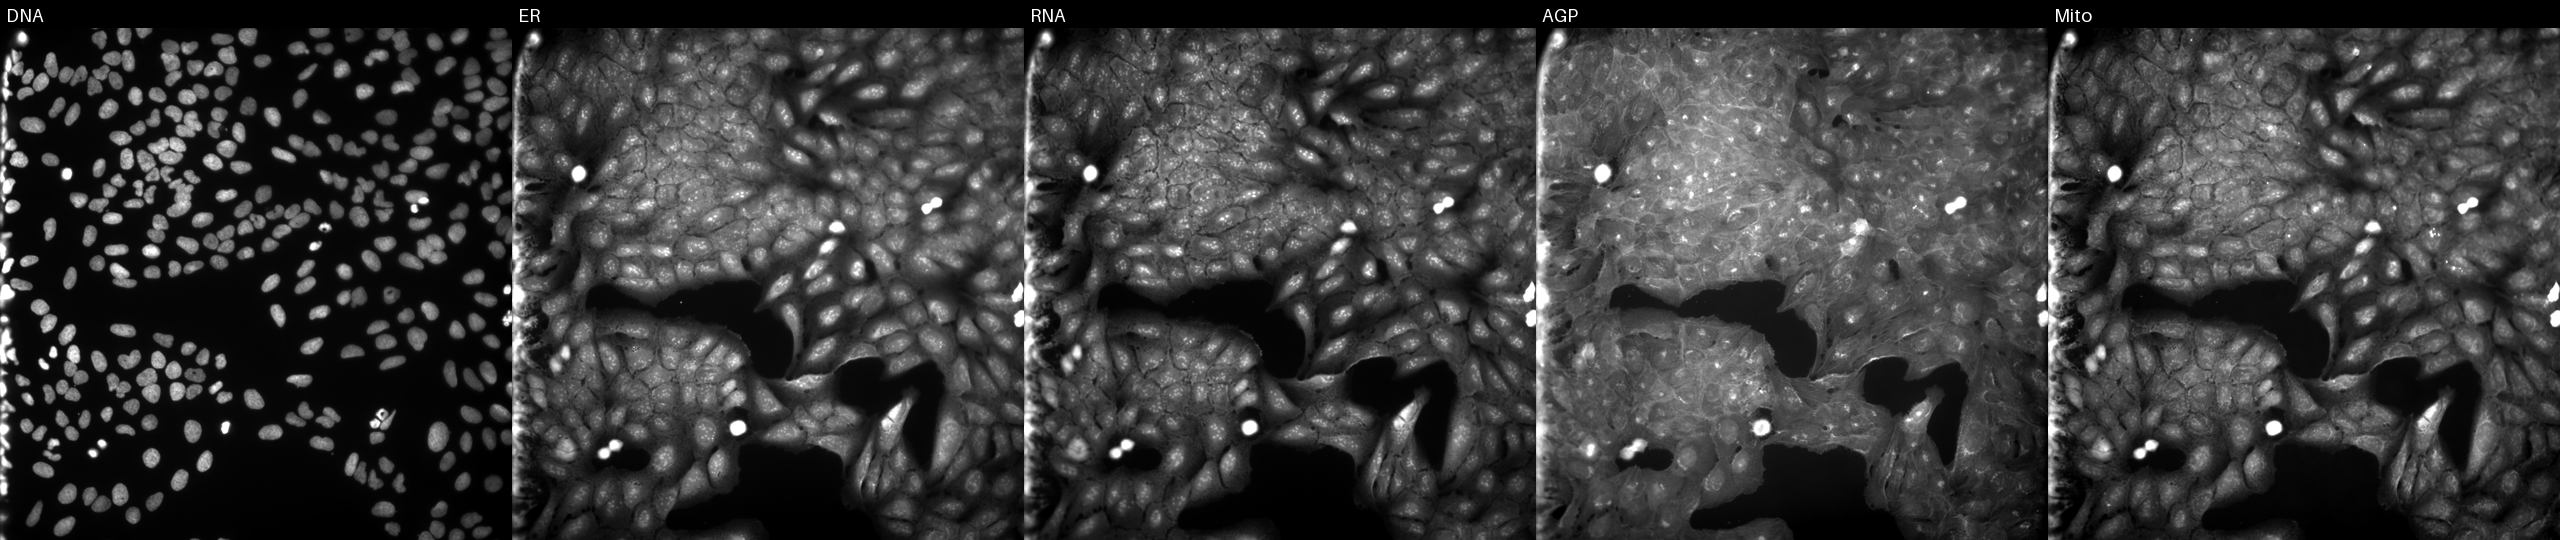
U2OS cells, Cell Painting assay, exposed to a small-molecule compound (JUMP id JCP2022_032507). The five panels, left to right, show DNA (nuclei); ER (endoplasmic reticulum); RNA (nucleoli and cytoplasmic RNA); AGP (actin cytoskeleton, Golgi, and plasma membrane); Mito (mitochondria). Each panel is percentile-stretched 16-bit fluorescence. Source 9, plate GR00003381, well T07.